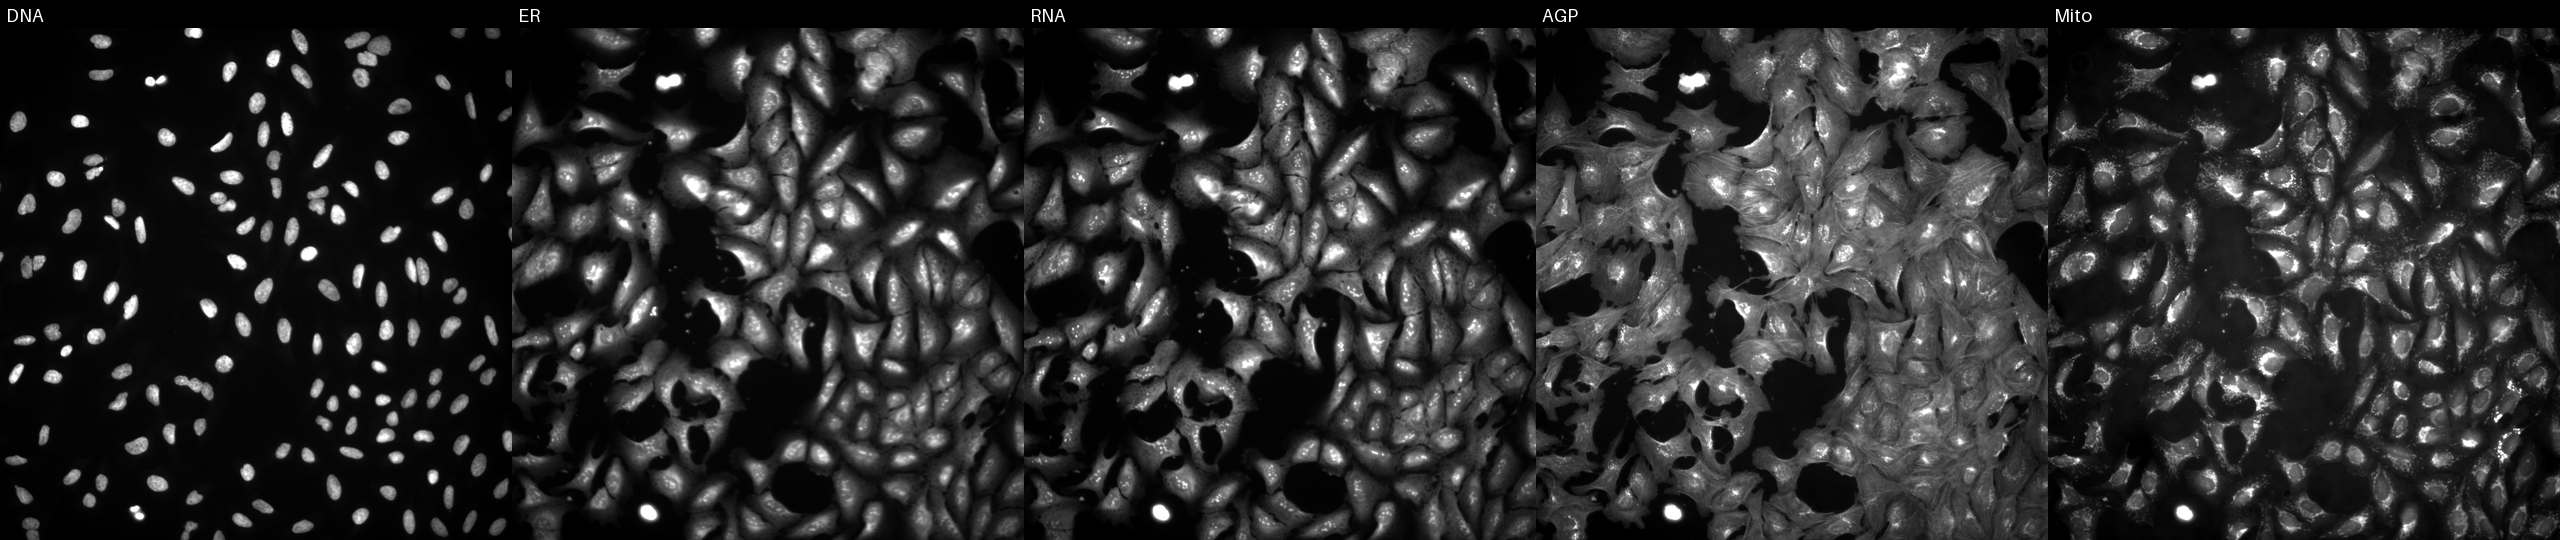
JUMP Cell Painting — ORF plate. U2OS cells transduced with an ORF construct for SRP14. Panels show, left to right, Hoechst 33342, concanavalin A, SYTO 14, phalloidin and WGA, MitoTracker.